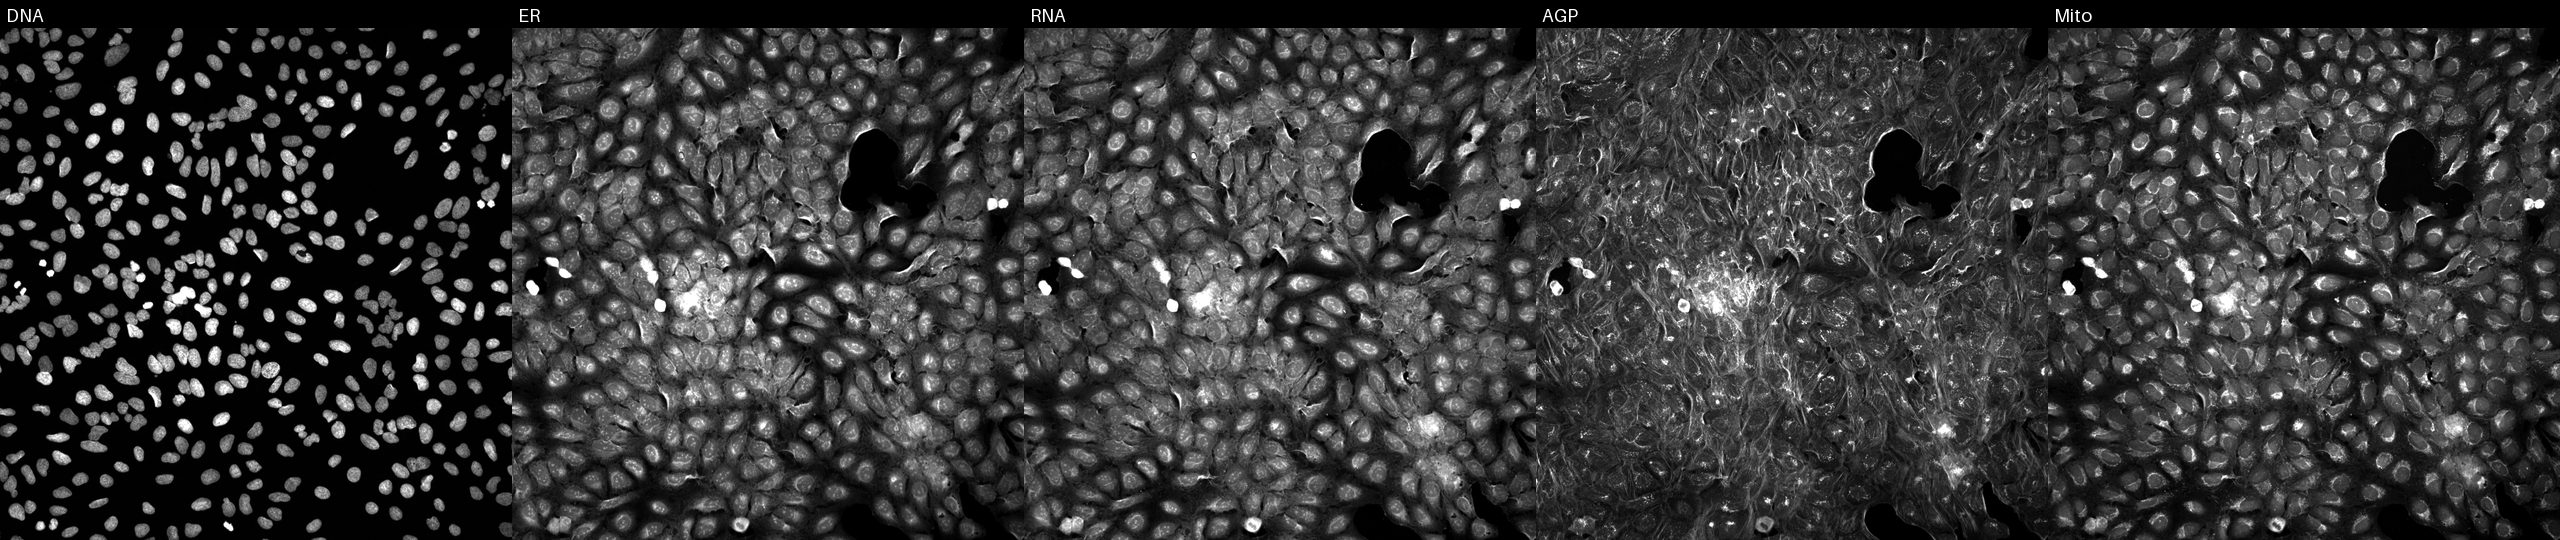
From left to right: DNA (nuclei); ER (endoplasmic reticulum); RNA (nucleoli and cytoplasmic RNA); AGP (actin cytoskeleton, Golgi, and plasma membrane); Mito (mitochondria). U2OS osteosarcoma cells exposed to a small-molecule compound (InChIKey DOZZPOWCZYBBGZ-UHFFFAOYSA-N) [SMILES: O=C(Nc1cccc(-c2cc[nH]n2)c1)C1CCCN(C(=O)Cc2ccc(F)cc2)C1]. Cell Painting assay, JUMP-CP dataset.